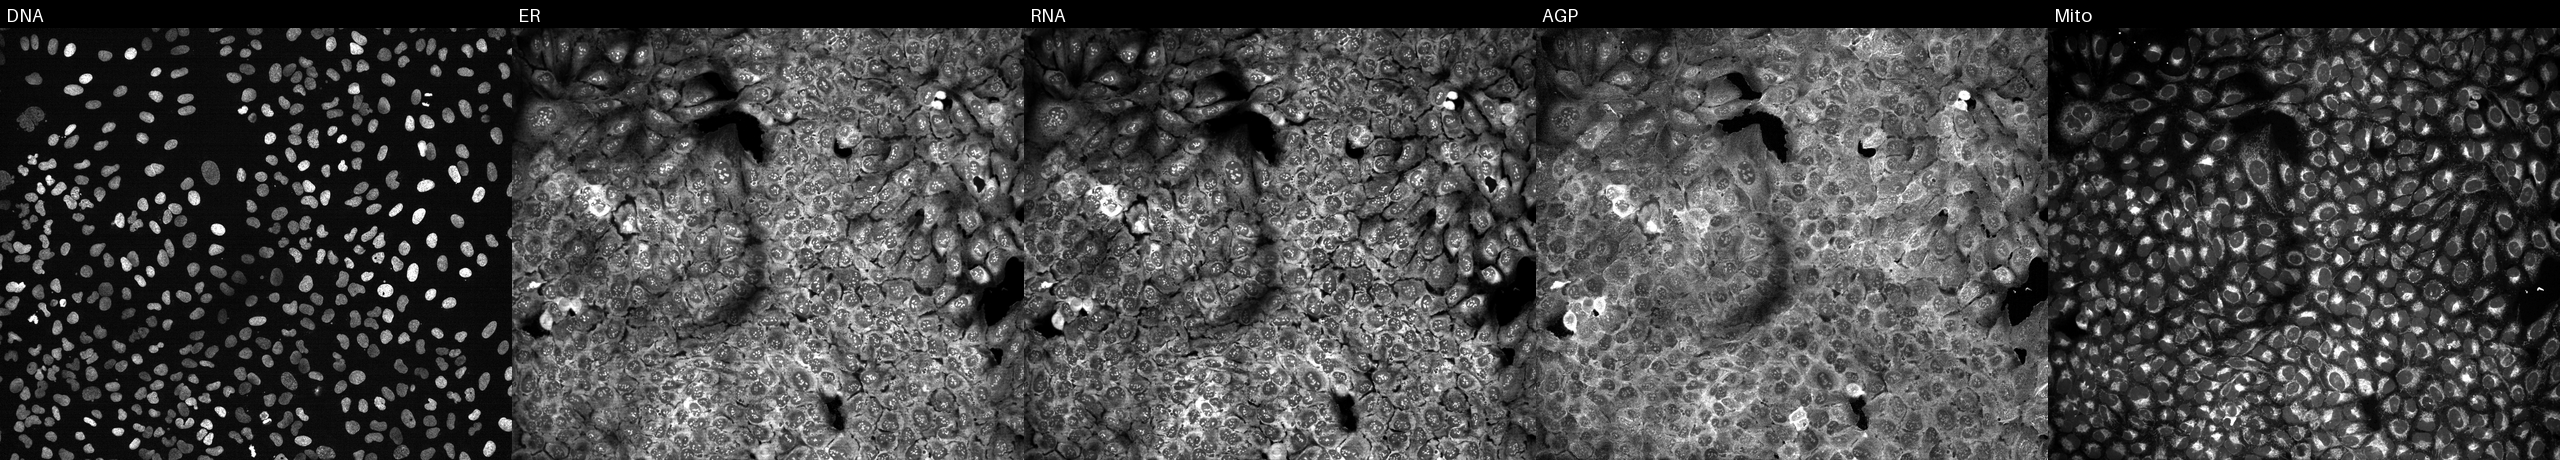
JUMP Cell Painting — CRISPR plate. U2OS cells CRISPR-edited to disrupt ENO2 (JUMP id JCP2022_802111). Panels show, left to right, DNA (nuclei); ER (endoplasmic reticulum); RNA (nucleoli and cytoplasmic RNA); AGP (actin cytoskeleton, Golgi, and plasma membrane); Mito (mitochondria).